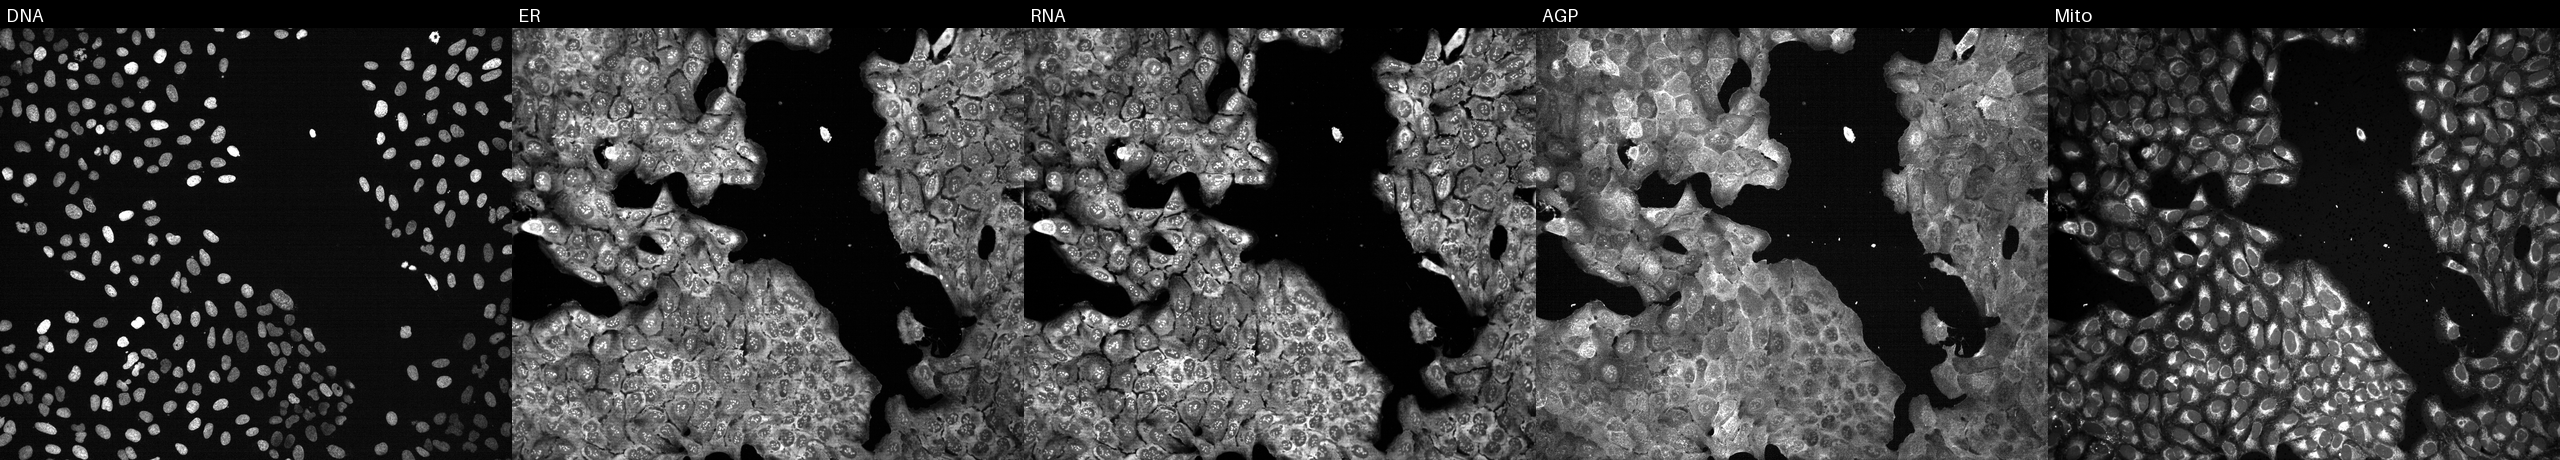
Five-channel Cell Painting image of U2OS cells with HAS2 knocked out by CRISPR (JUMP id JCP2022_803021). Channels (left→right): DNA, ER, RNA, AGP, and Mito.